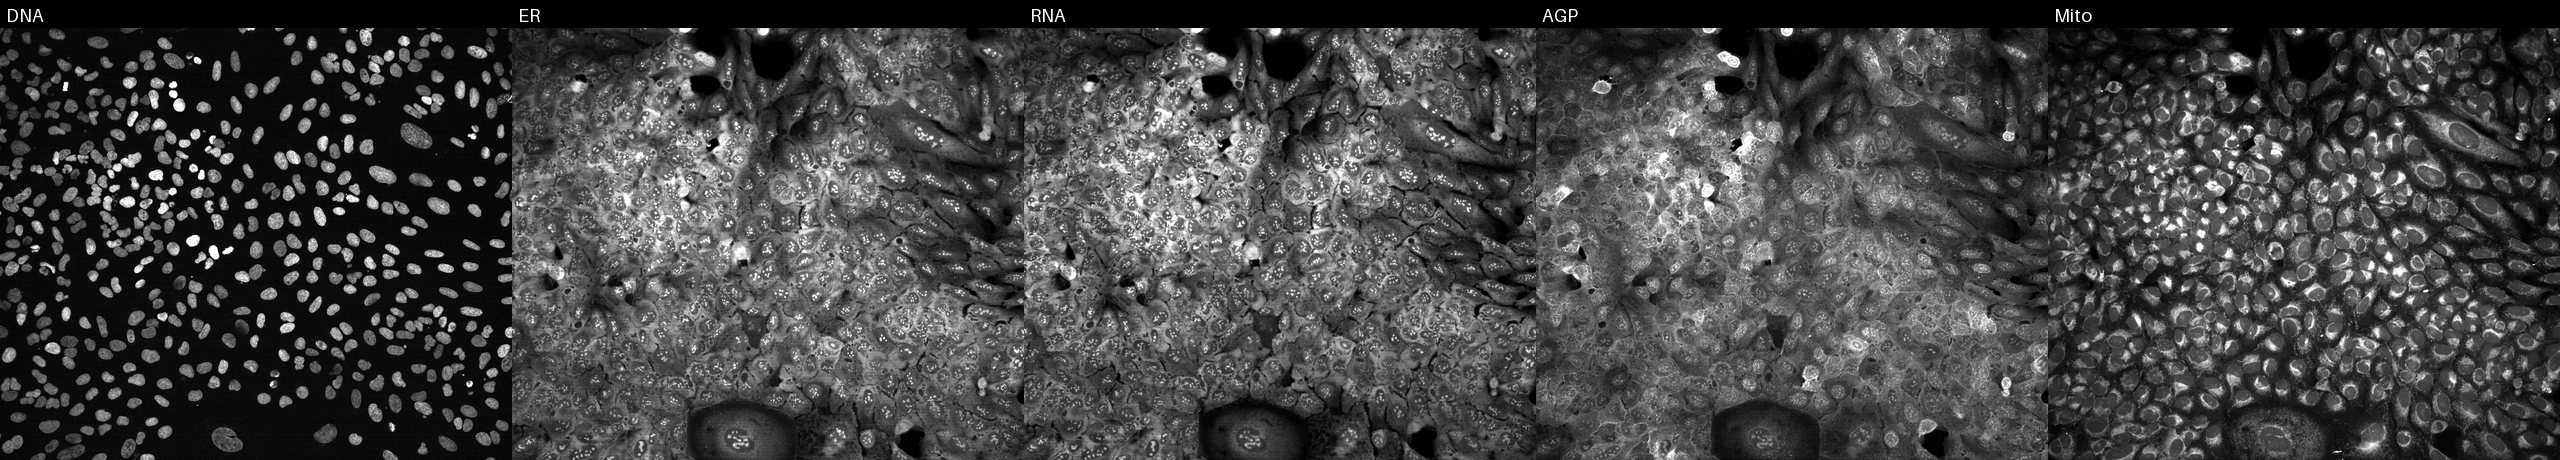
JUMP Cell Painting — CRISPR plate. U2OS cells with HSD17B6 knocked out by CRISPR. Panels show, left to right, Hoechst 33342, concanavalin A, SYTO 14, phalloidin and WGA, MitoTracker. Source 13, plate CP-CC9-R4-04, well P09.